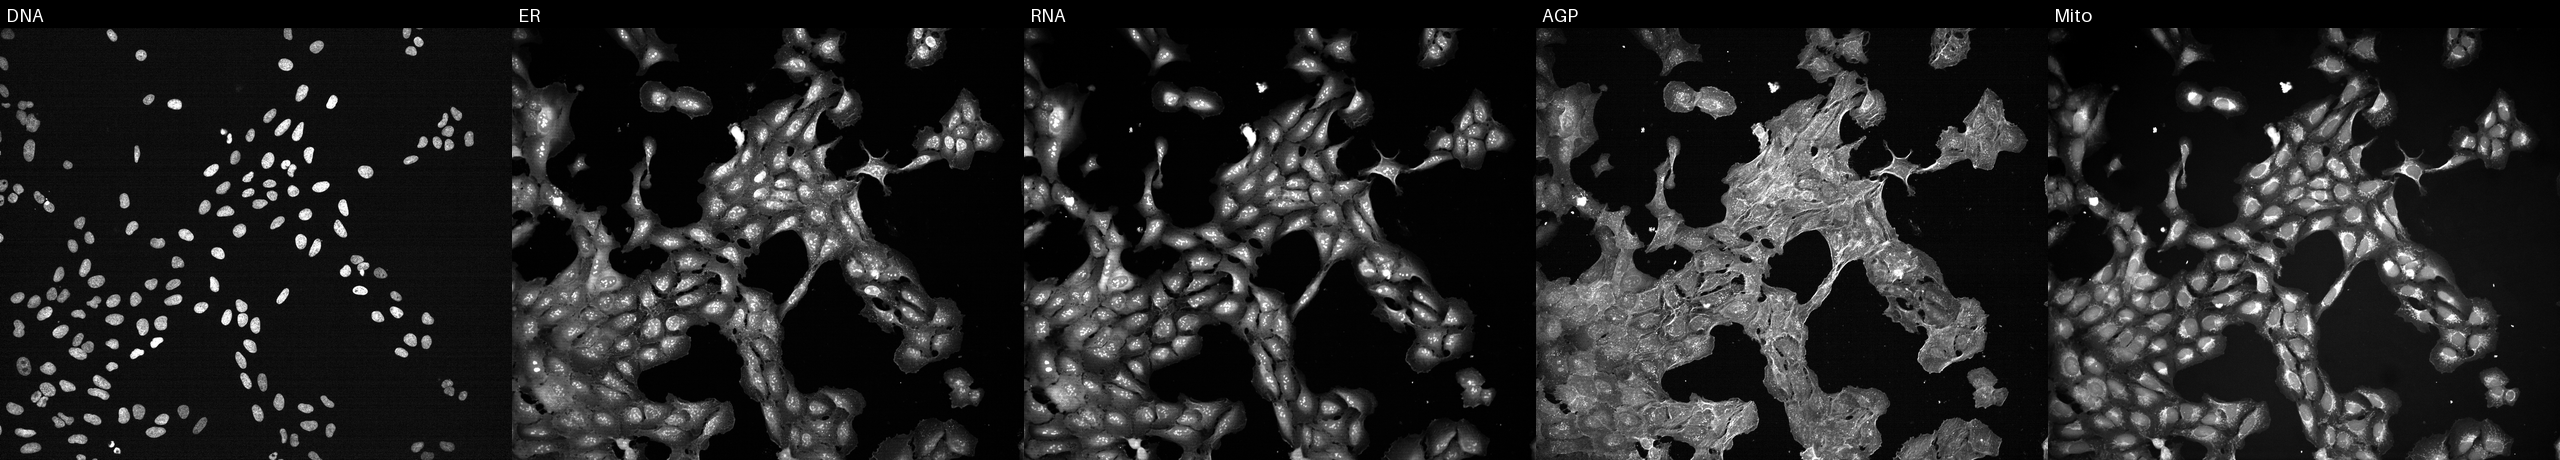
This image strip shows the five Cell Painting channels for a single field of U2OS cells perturbed with a small-molecule compound [SMILES: CCC(c1ccc(O)cc1)C(CC)c1ccc(O)cc1] (JUMP id JCP2022_067426). Panels show, left to right, Hoechst 33342, concanavalin A, SYTO 14, phalloidin and WGA, MitoTracker. Source 7, plate CP2-SC1-25, well O22.